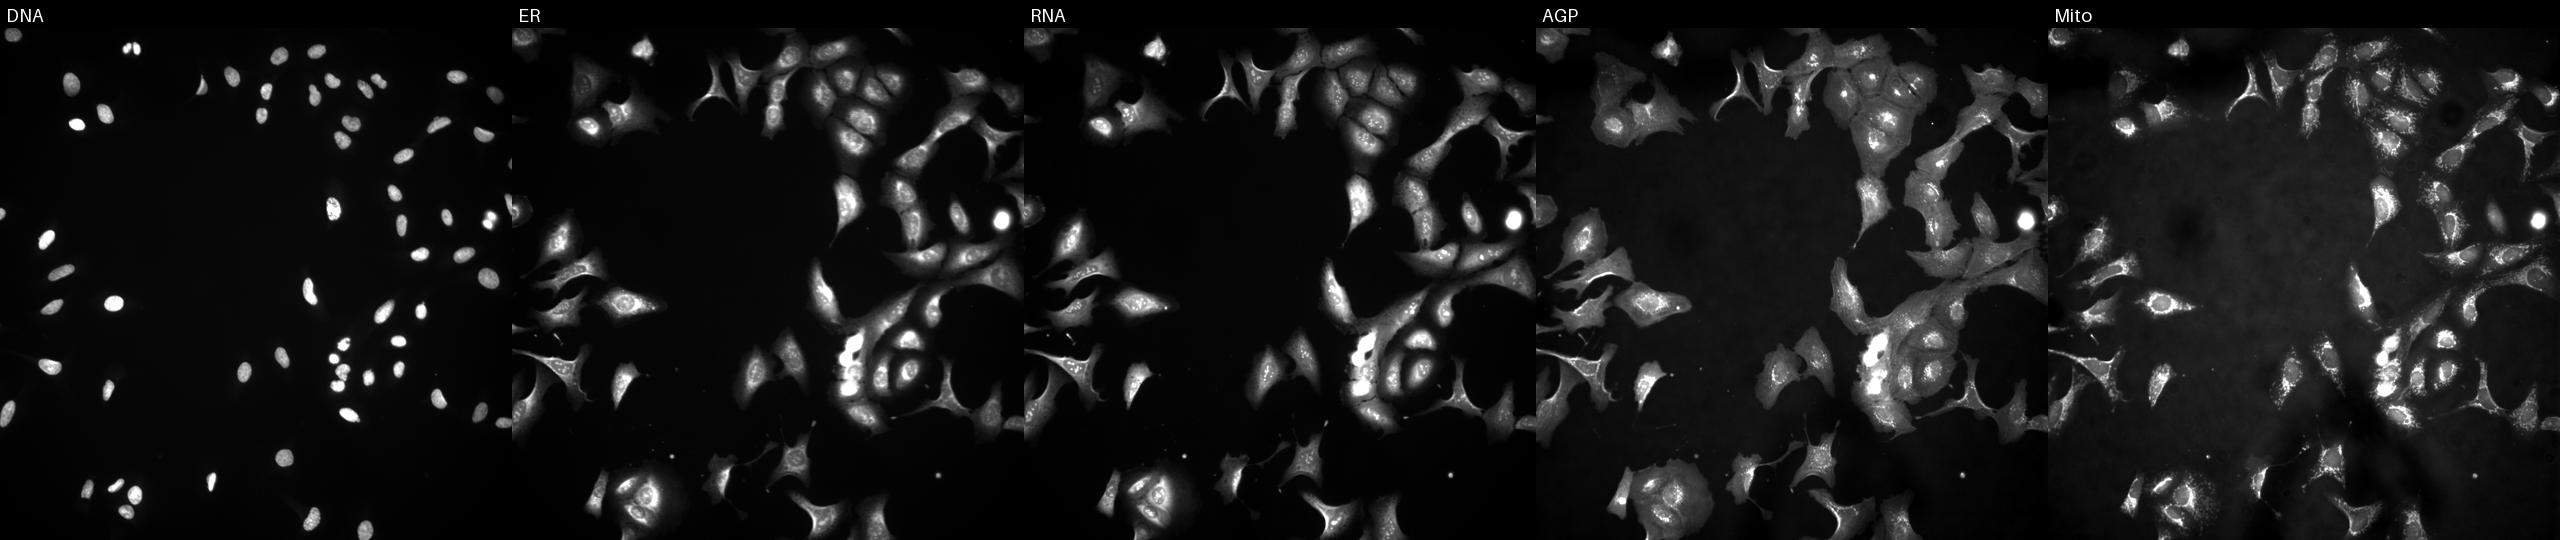
High-content fluorescence microscopy (Cell Painting). Cell line: U2OS. Perturbation: with PPIB overexpressed (ORF). Panels show, left to right, DNA, ER, RNA, AGP, and Mito.